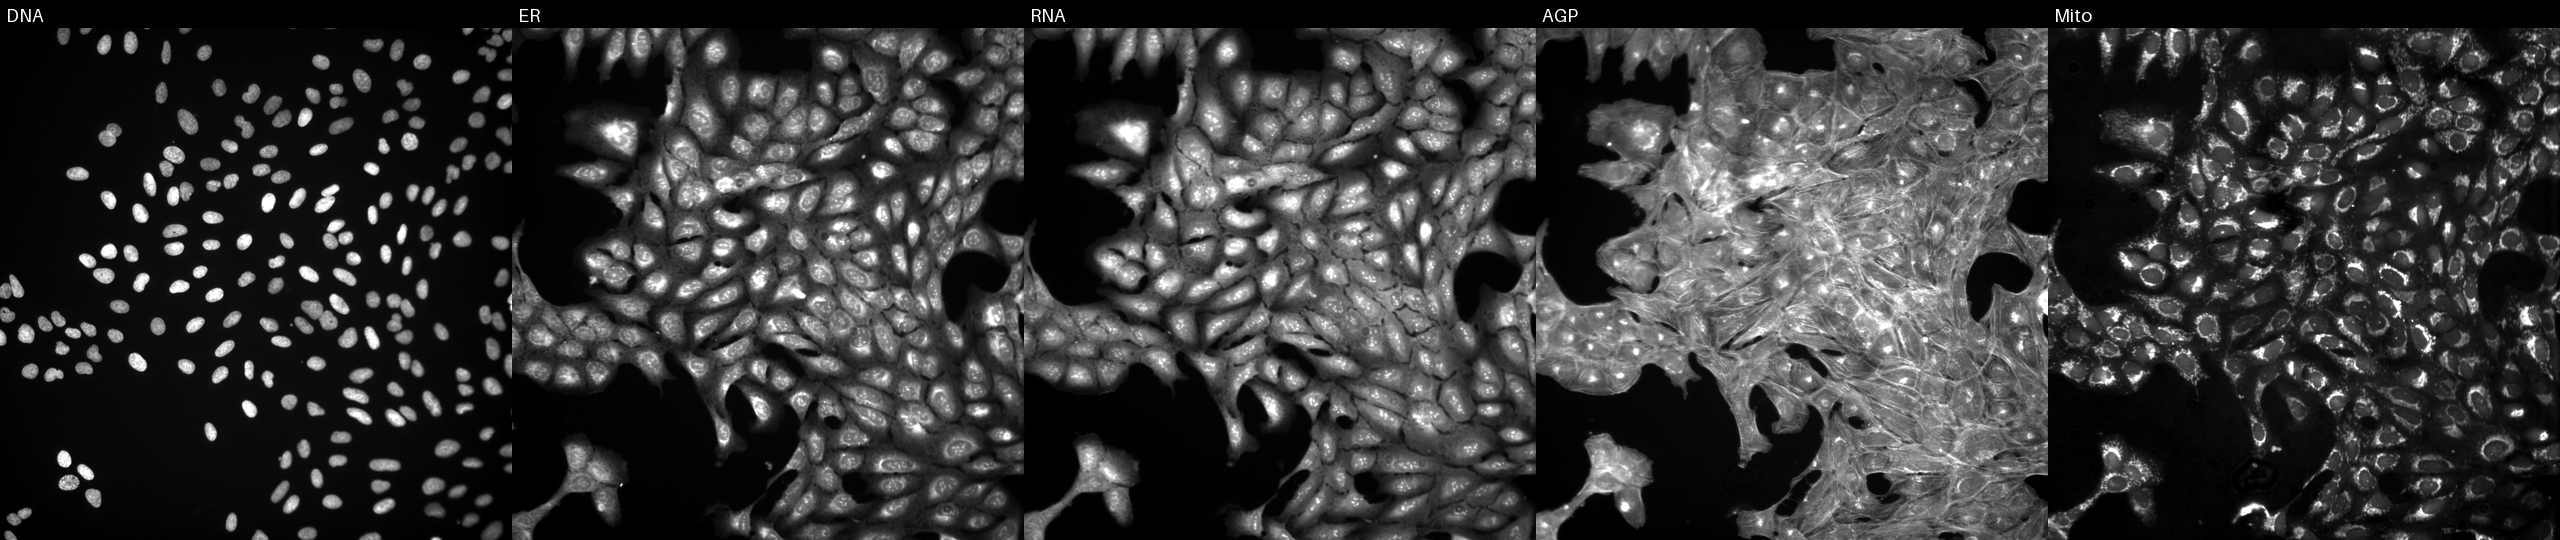
JUMP Cell Painting — TARGET2 plate. U2OS cells perturbed with a small-molecule compound (JUMP id JCP2022_059103). Channels (left→right): DNA (nuclei); ER (endoplasmic reticulum); RNA (nucleoli and cytoplasmic RNA); AGP (actin cytoskeleton, Golgi, and plasma membrane); Mito (mitochondria).